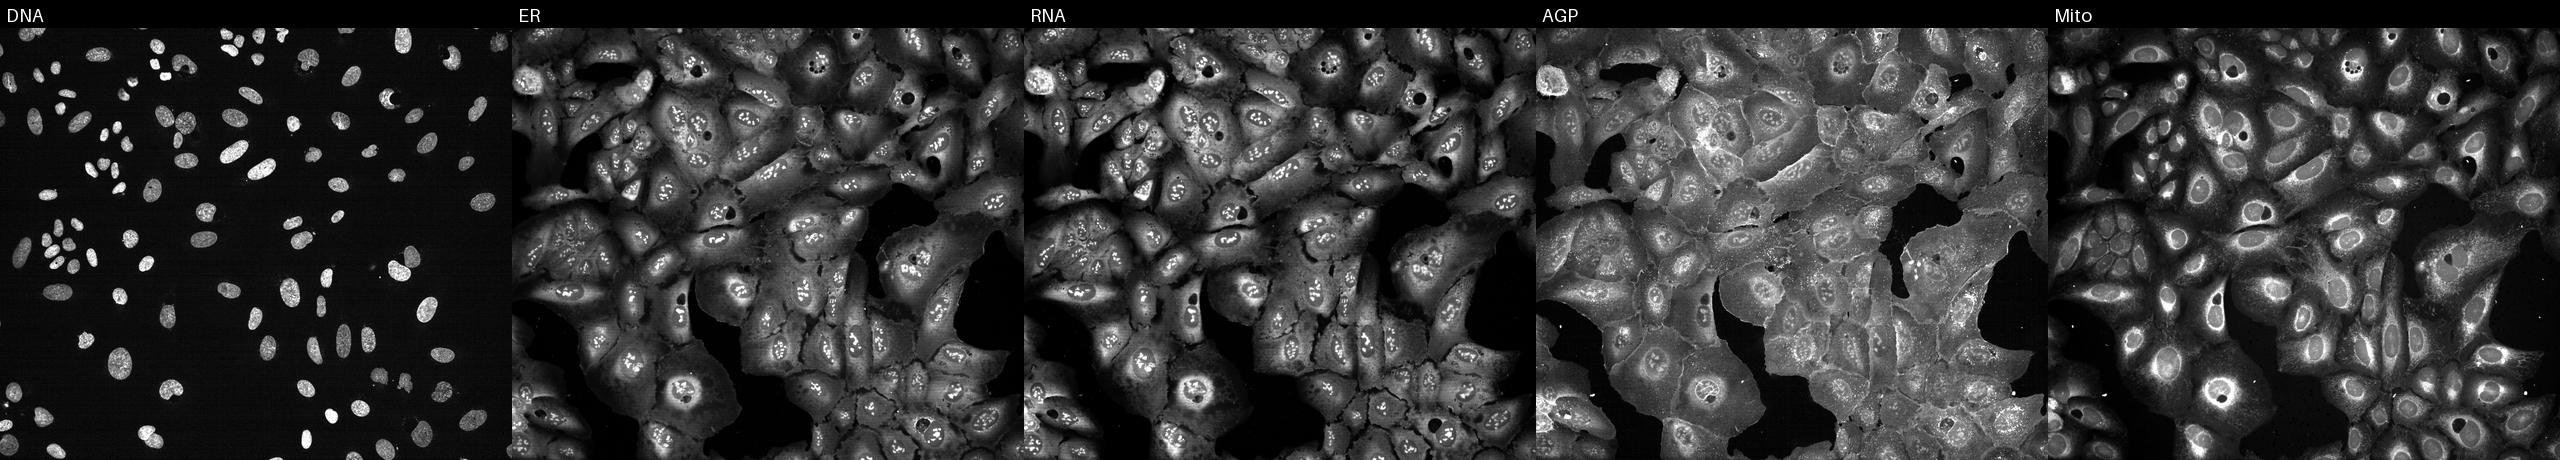
This image strip shows the five Cell Painting channels for a single field of U2OS cells CRISPR-edited to disrupt DNA2 (JUMP id JCP2022_801854). From left to right: DNA, ER, RNA, AGP, and Mito.